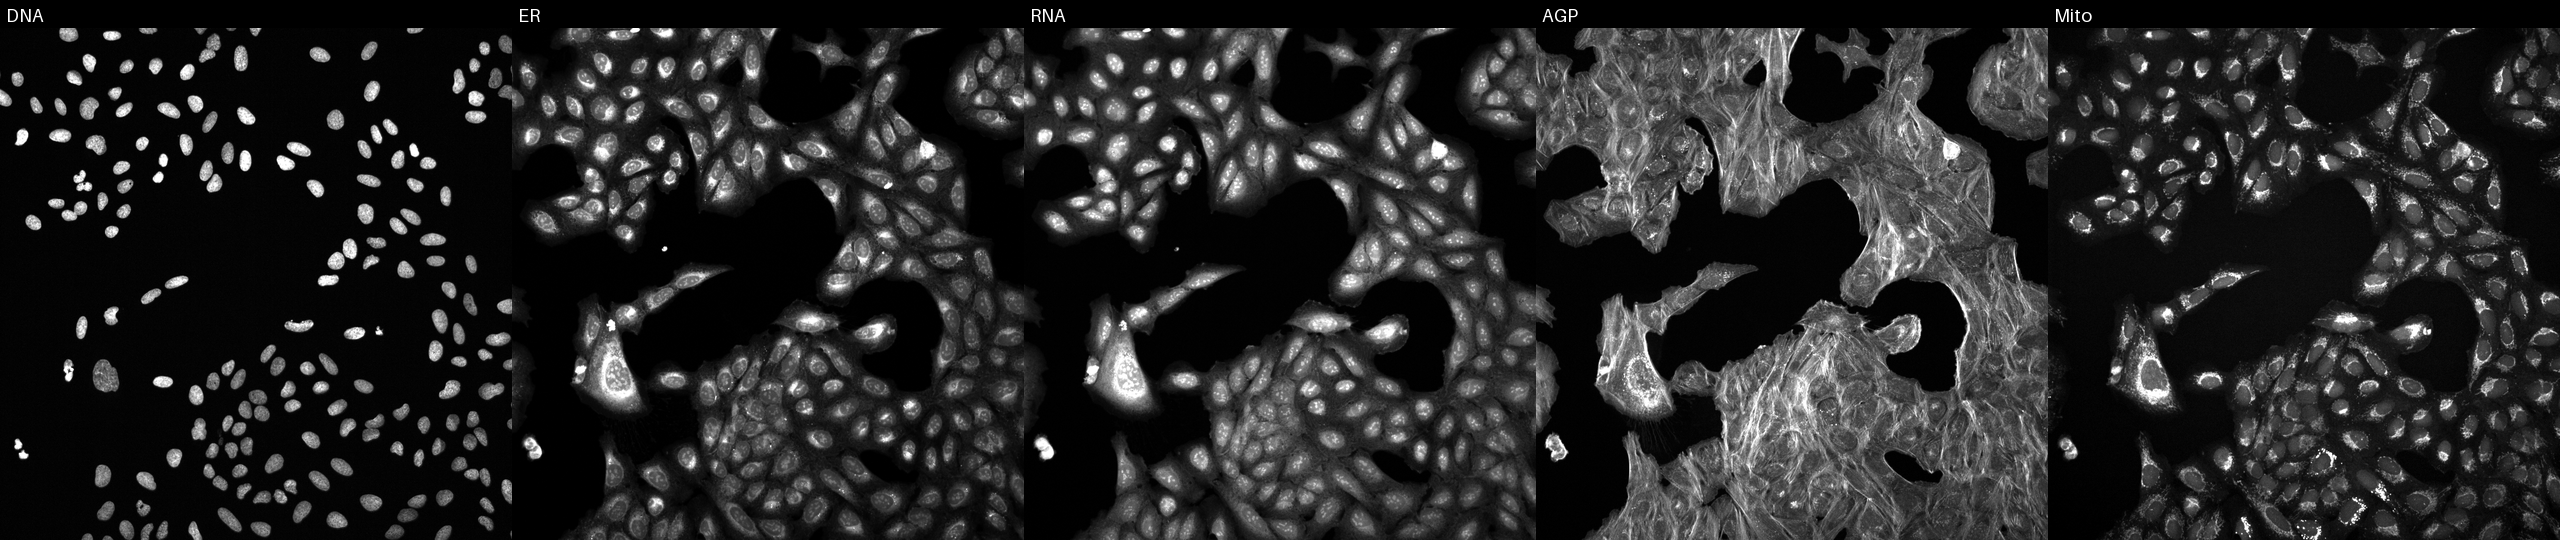
Channels (left→right): DNA, ER, RNA, AGP, and Mito. U2OS osteosarcoma cells exposed to a small-molecule compound (InChIKey QWJOPXDAQCDRRM-UHFFFAOYSA-N). Cell Painting assay, JUMP-CP dataset.